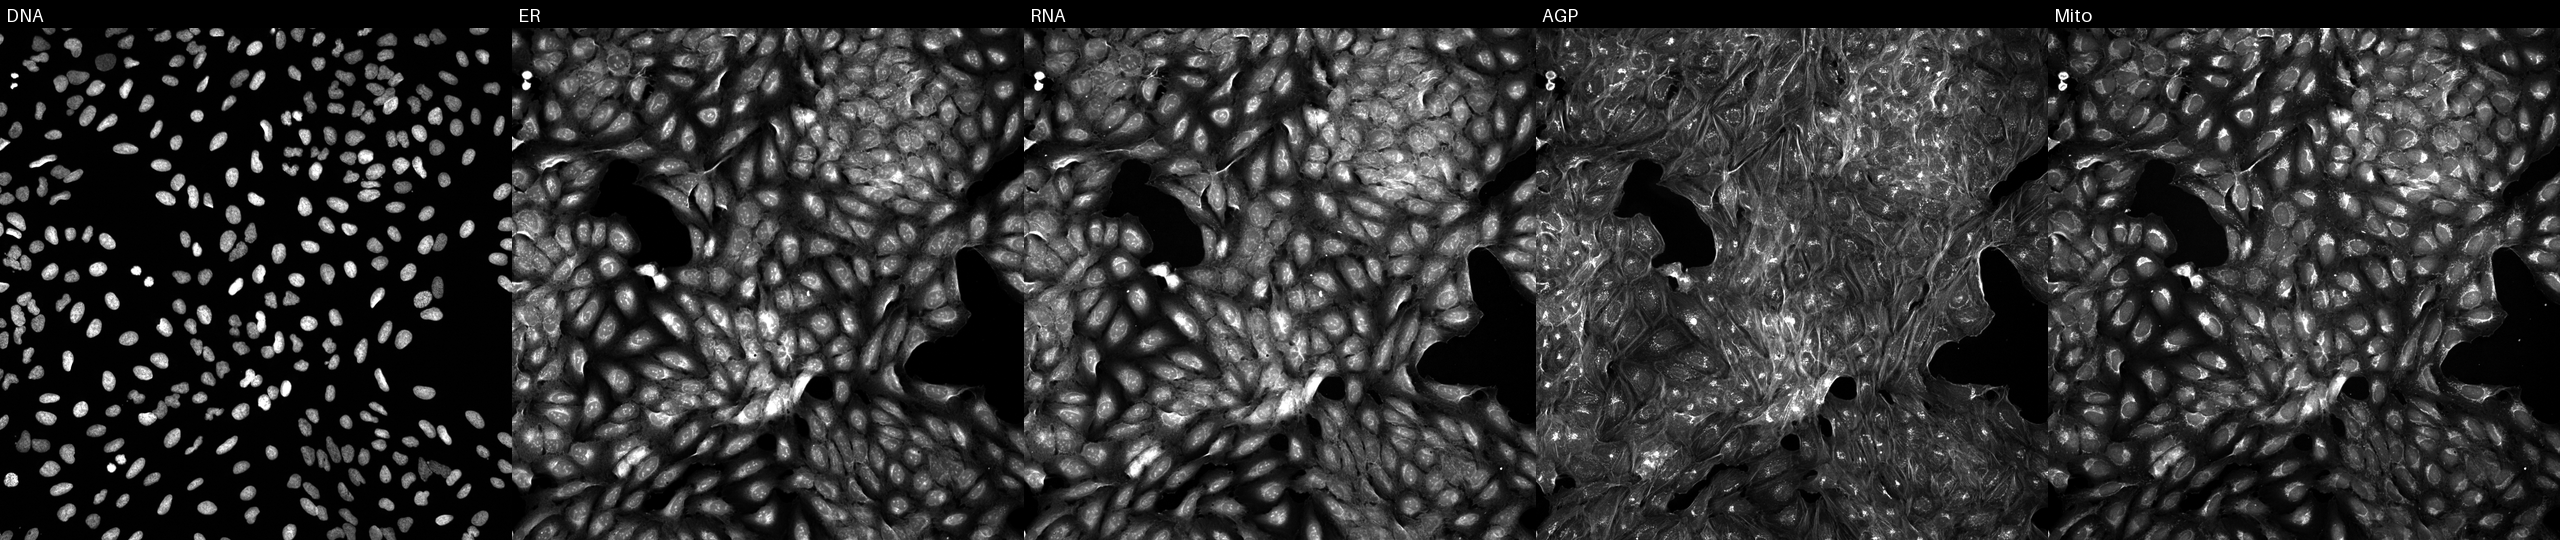
Five-channel Cell Painting image of U2OS cells treated with a small-molecule compound [SMILES: CC(C)c1n[nH]c(C2CN(CCn3cccn3)CCO2)n1] (JUMP id JCP2022_060706). From left to right: DNA (nuclei); ER (endoplasmic reticulum); RNA (nucleoli and cytoplasmic RNA); AGP (actin cytoskeleton, Golgi, and plasma membrane); Mito (mitochondria).